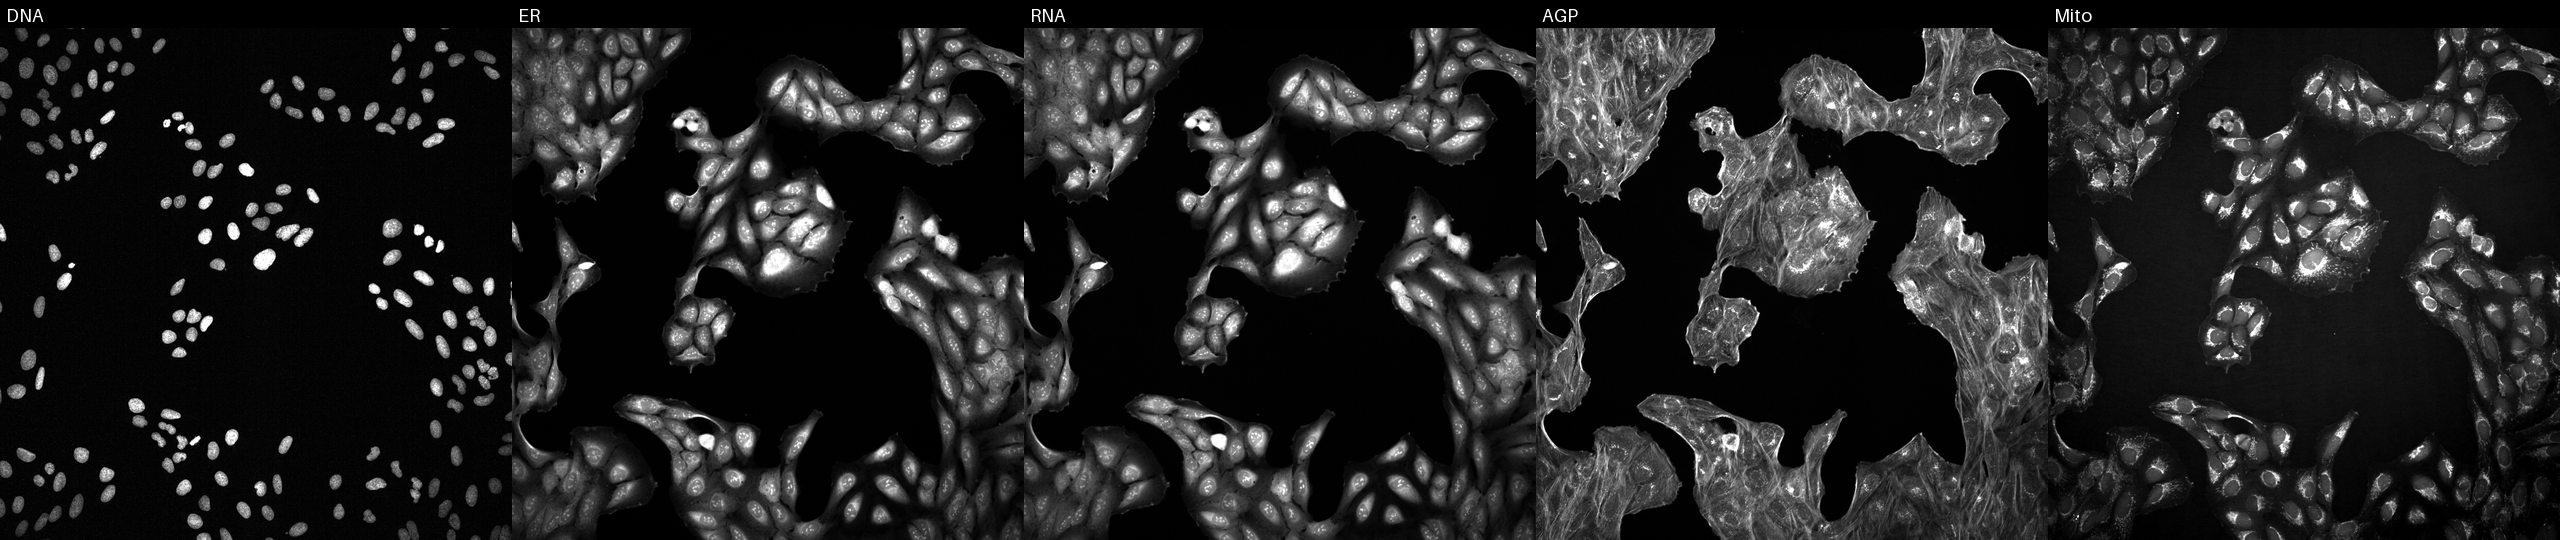
High-content fluorescence microscopy (Cell Painting). Cell line: U2OS. Perturbation: treated with a small-molecule compound. Channels (left→right): DNA (nuclei); ER (endoplasmic reticulum); RNA (nucleoli and cytoplasmic RNA); AGP (actin cytoskeleton, Golgi, and plasma membrane); Mito (mitochondria).